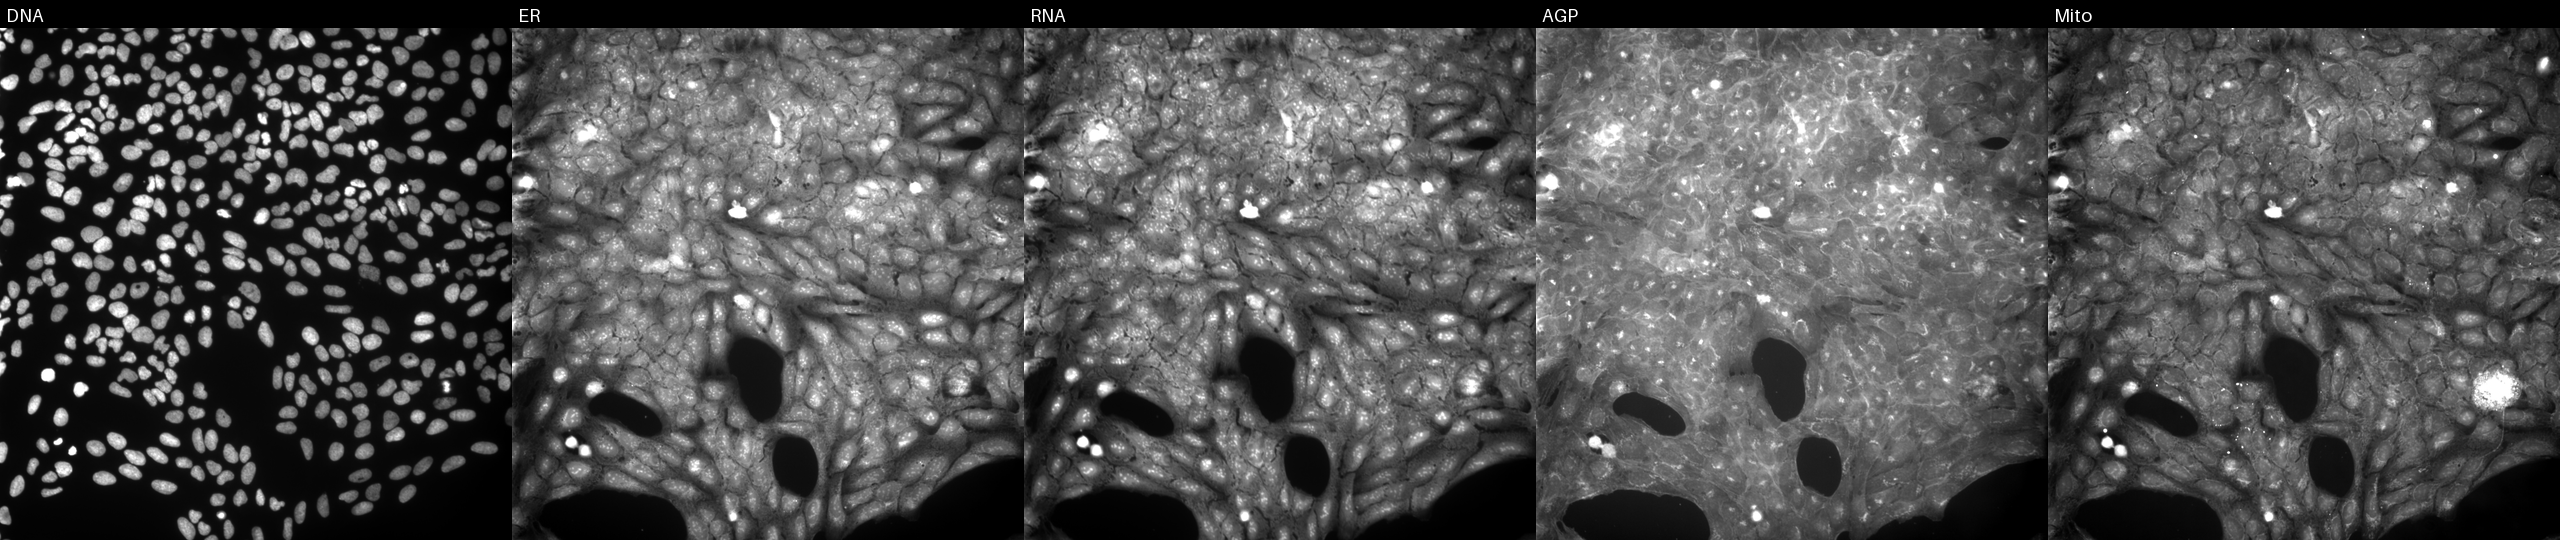
This image strip shows the five Cell Painting channels for a single field of U2OS cells treated with dexamethasone (positive-control compound) (JUMP id JCP2022_025848). Channels (left→right): DNA, ER, RNA, AGP, and Mito.